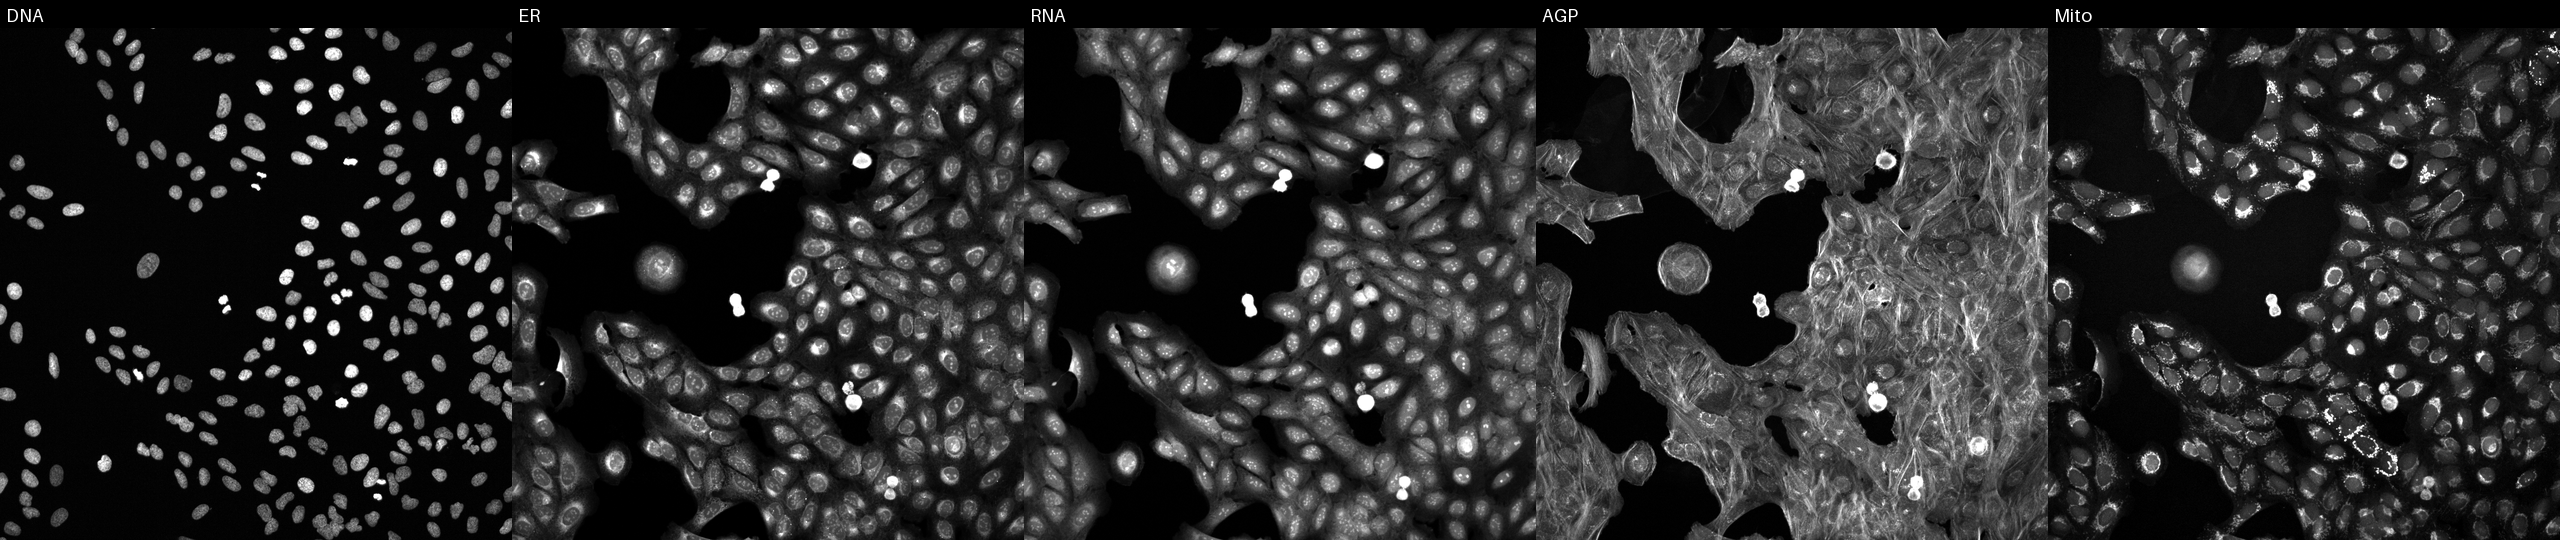
JUMP Cell Painting — TARGET2 plate. U2OS cells perturbed with a small-molecule compound. The five panels, left to right, show Hoechst 33342, concanavalin A, SYTO 14, phalloidin and WGA, MitoTracker.